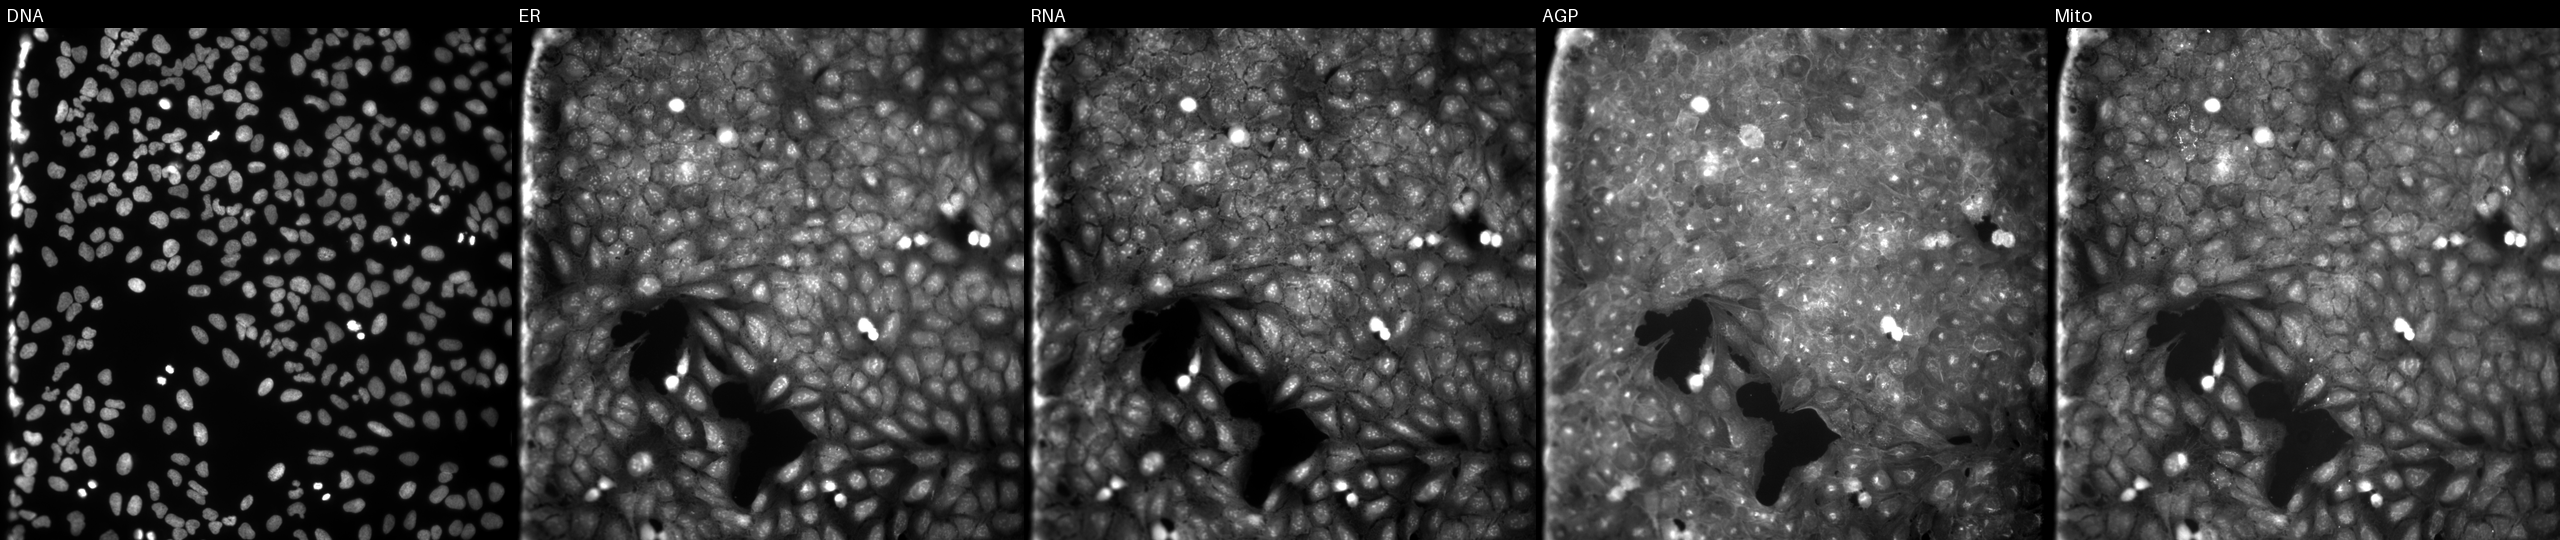
JUMP Cell Painting — COMPOUND plate. U2OS cells treated with a small-molecule compound (InChIKey CHWRYUOMIVSJFC-UHFFFAOYSA-N) (JUMP id JCP2022_011247). Panels show, left to right, DNA, ER, RNA, AGP, and Mito.